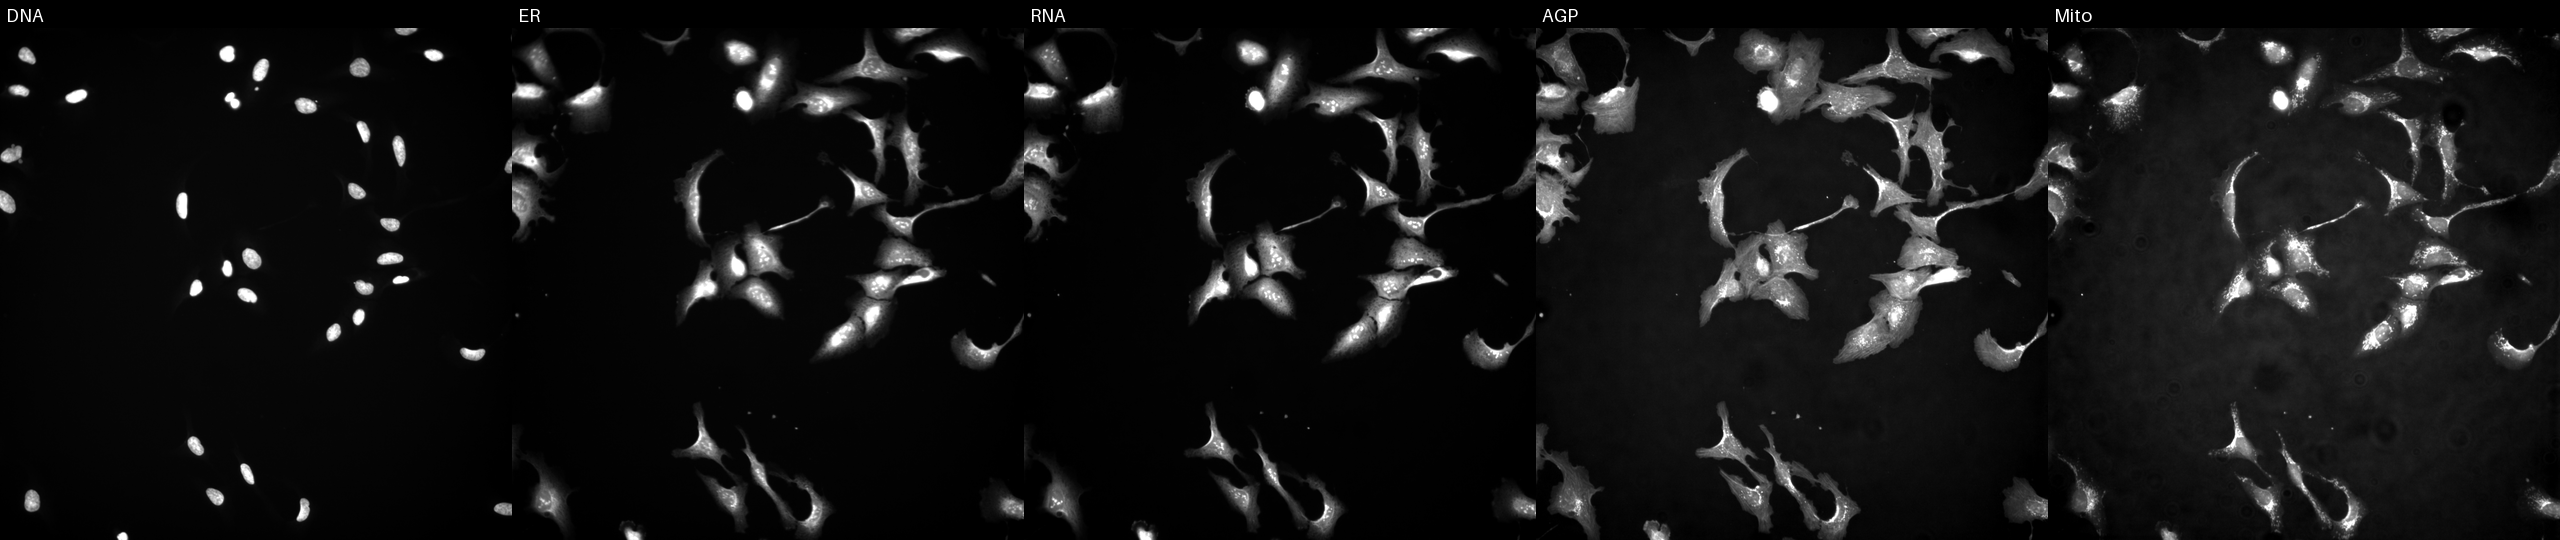
Five-channel Cell Painting image of U2OS cells overexpressing SRPK3 via ORF transduction. From left to right: DNA, ER, RNA, AGP, and Mito.